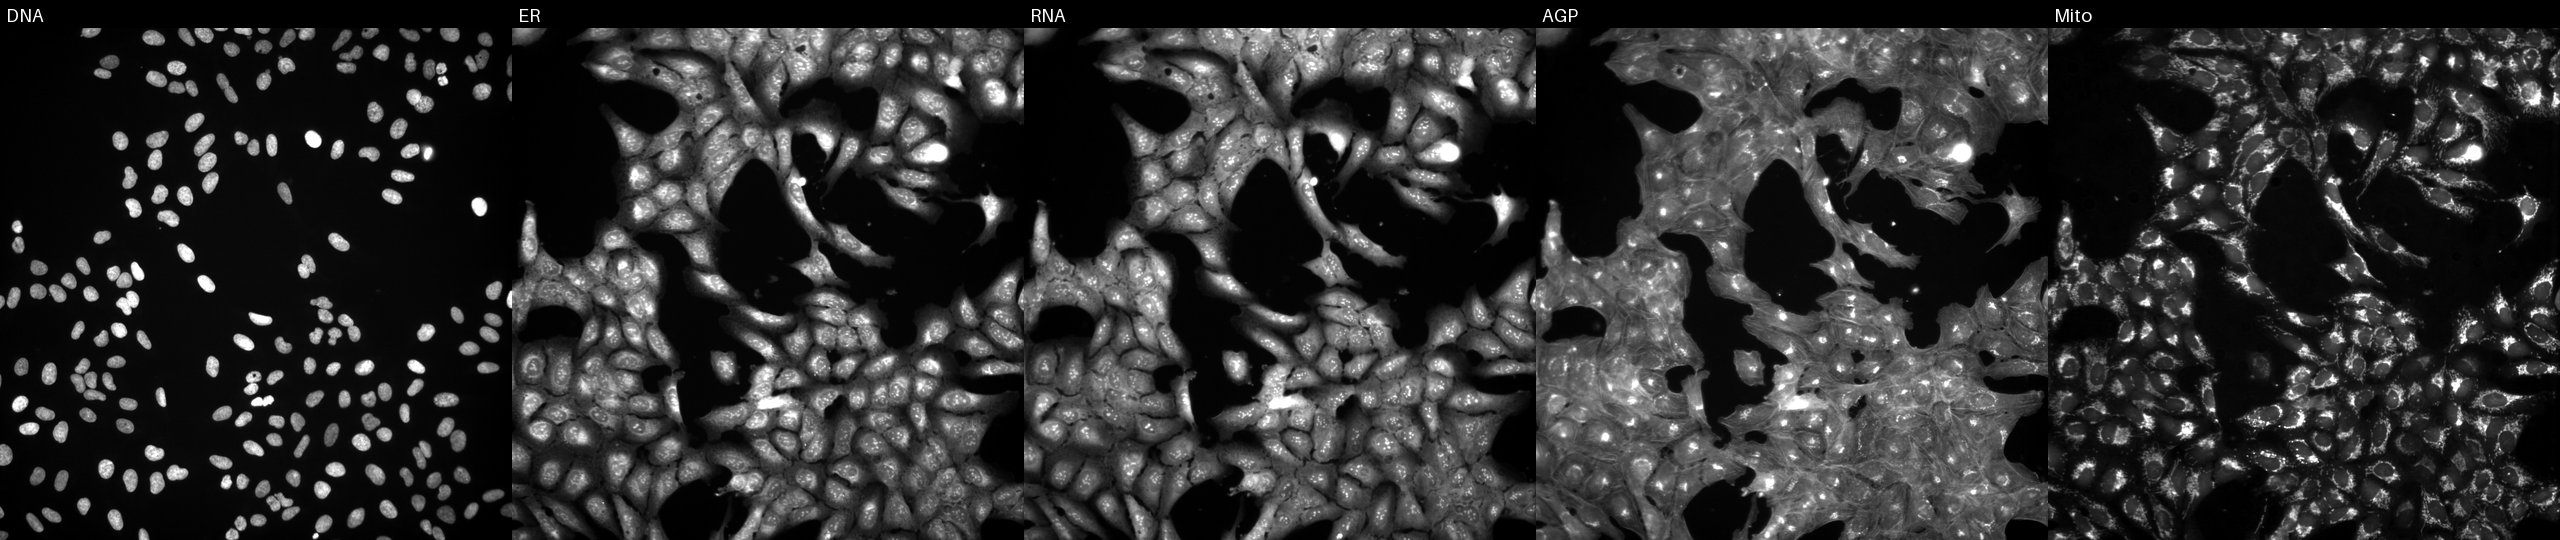
This image strip shows the five Cell Painting channels for a single field of U2OS cells treated with a small-molecule compound (InChIKey NOIPEBKPGPZXNR-UHFFFAOYSA-N) (JUMP id JCP2022_060313). From left to right: DNA (nuclei); ER (endoplasmic reticulum); RNA (nucleoli and cytoplasmic RNA); AGP (actin cytoskeleton, Golgi, and plasma membrane); Mito (mitochondria).